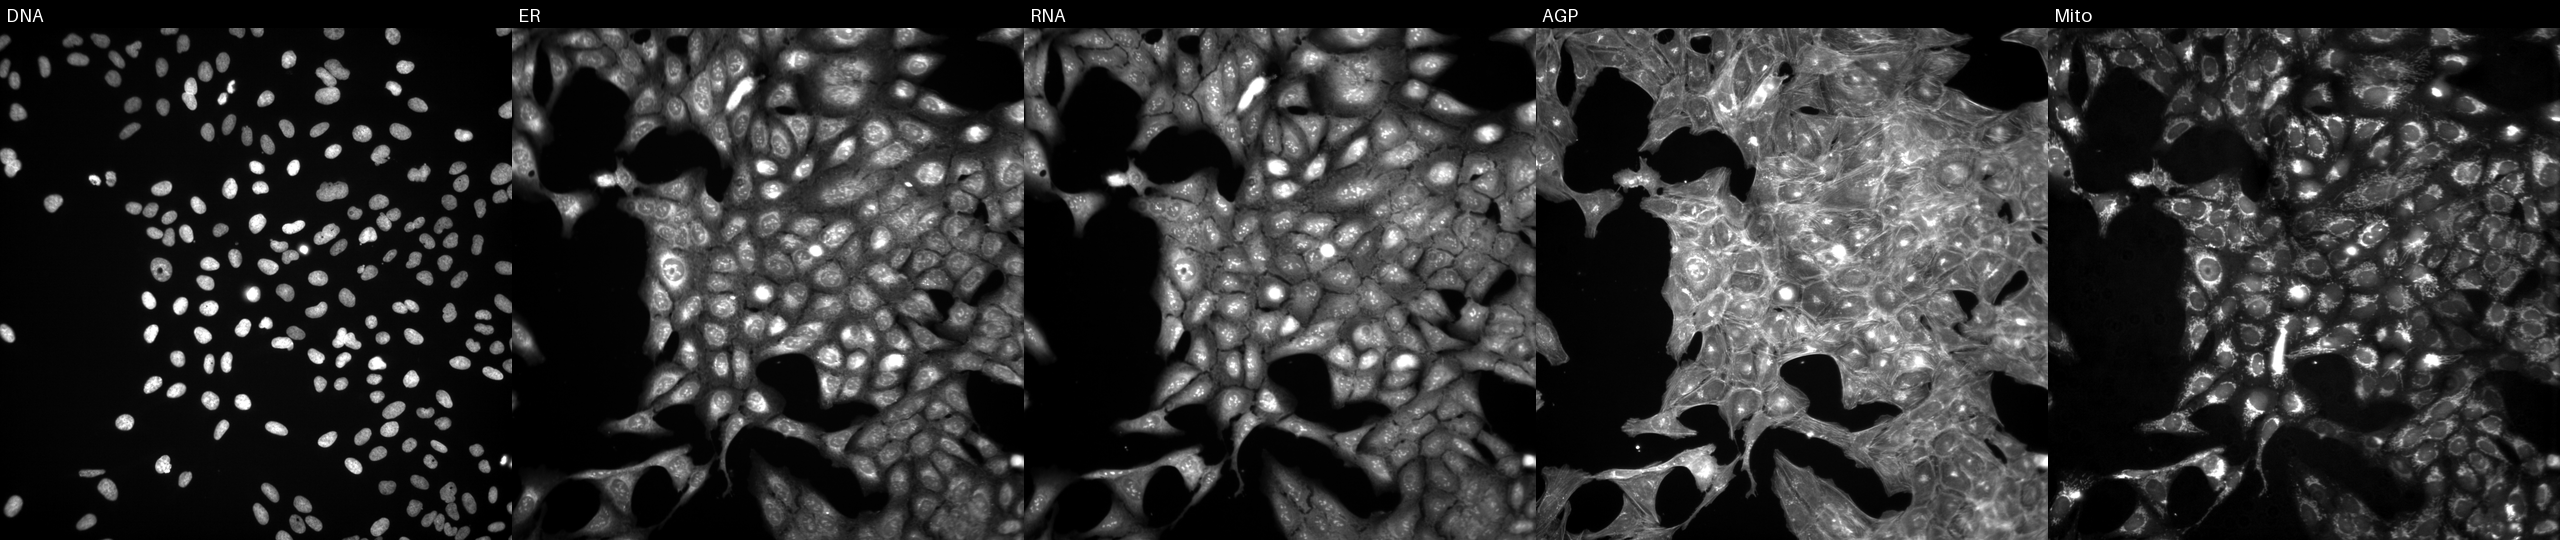
JUMP Cell Painting — TARGET2 plate. U2OS cells exposed to a small-molecule compound (InChIKey MDKAFDIKYQMOMF-UHFFFAOYSA-N) [SMILES: FC(F)(F)c1cc(NC(=S)Nc2ccc(Br)cc2-c2nn[nH]n2)cc(C(F)(F)F)c1]. From left to right: DNA (nuclei); ER (endoplasmic reticulum); RNA (nucleoli and cytoplasmic RNA); AGP (actin cytoskeleton, Golgi, and plasma membrane); Mito (mitochondria).